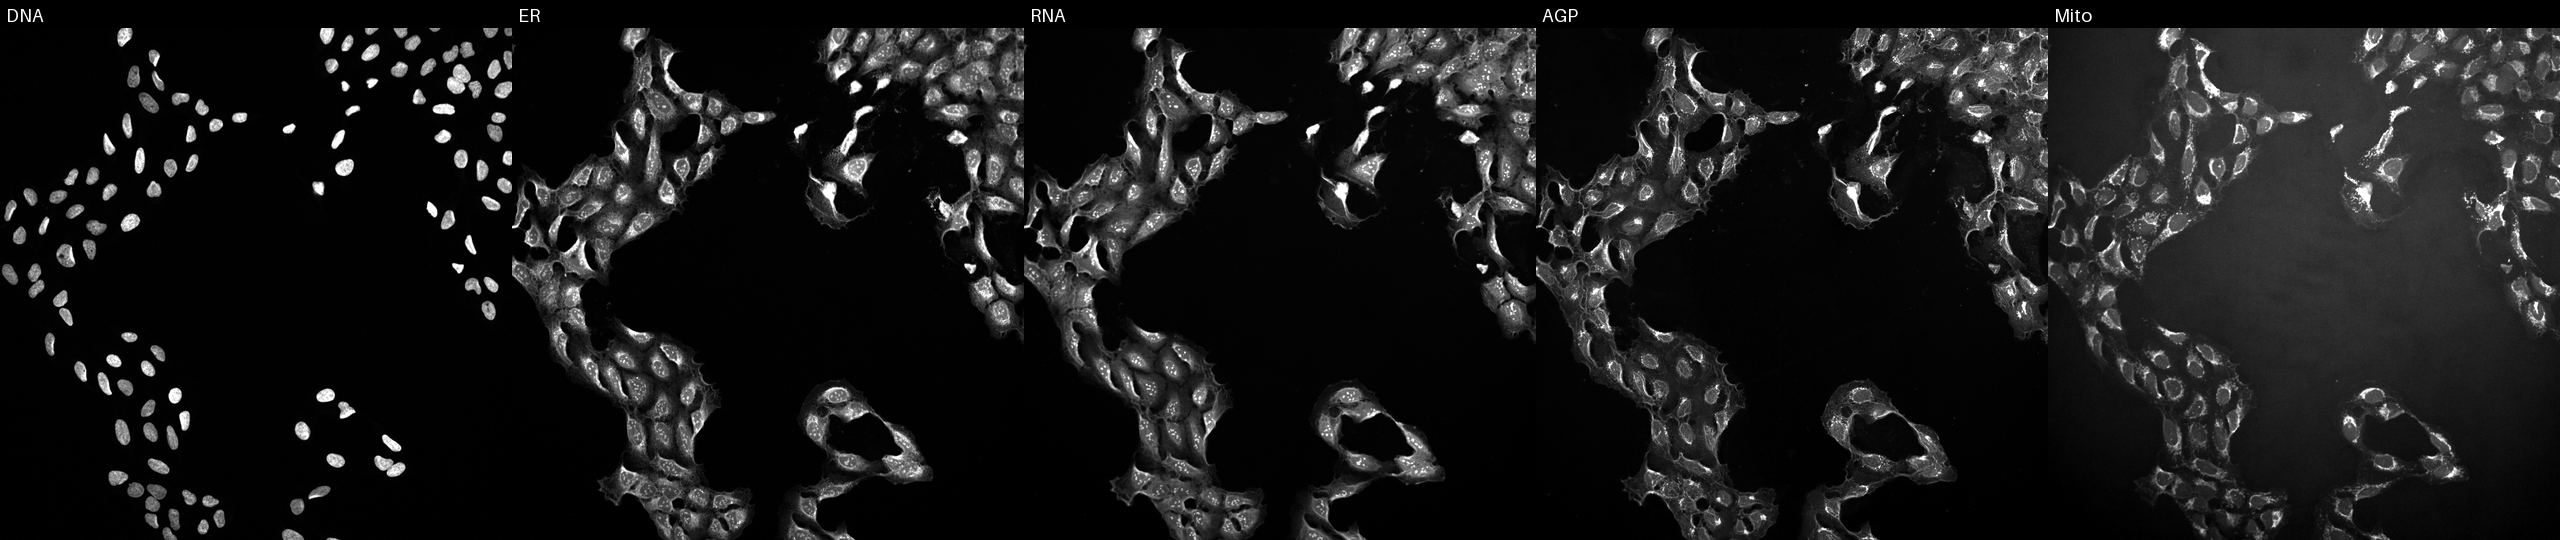
The five panels, left to right, show Hoechst 33342, concanavalin A, SYTO 14, phalloidin and WGA, MitoTracker. U2OS osteosarcoma cells exposed to a small-molecule compound (InChIKey NMKJFZCBCIUYHI-UHFFFAOYSA-N) (JUMP id JCP2022_059966). Cell Painting assay, JUMP-CP dataset.